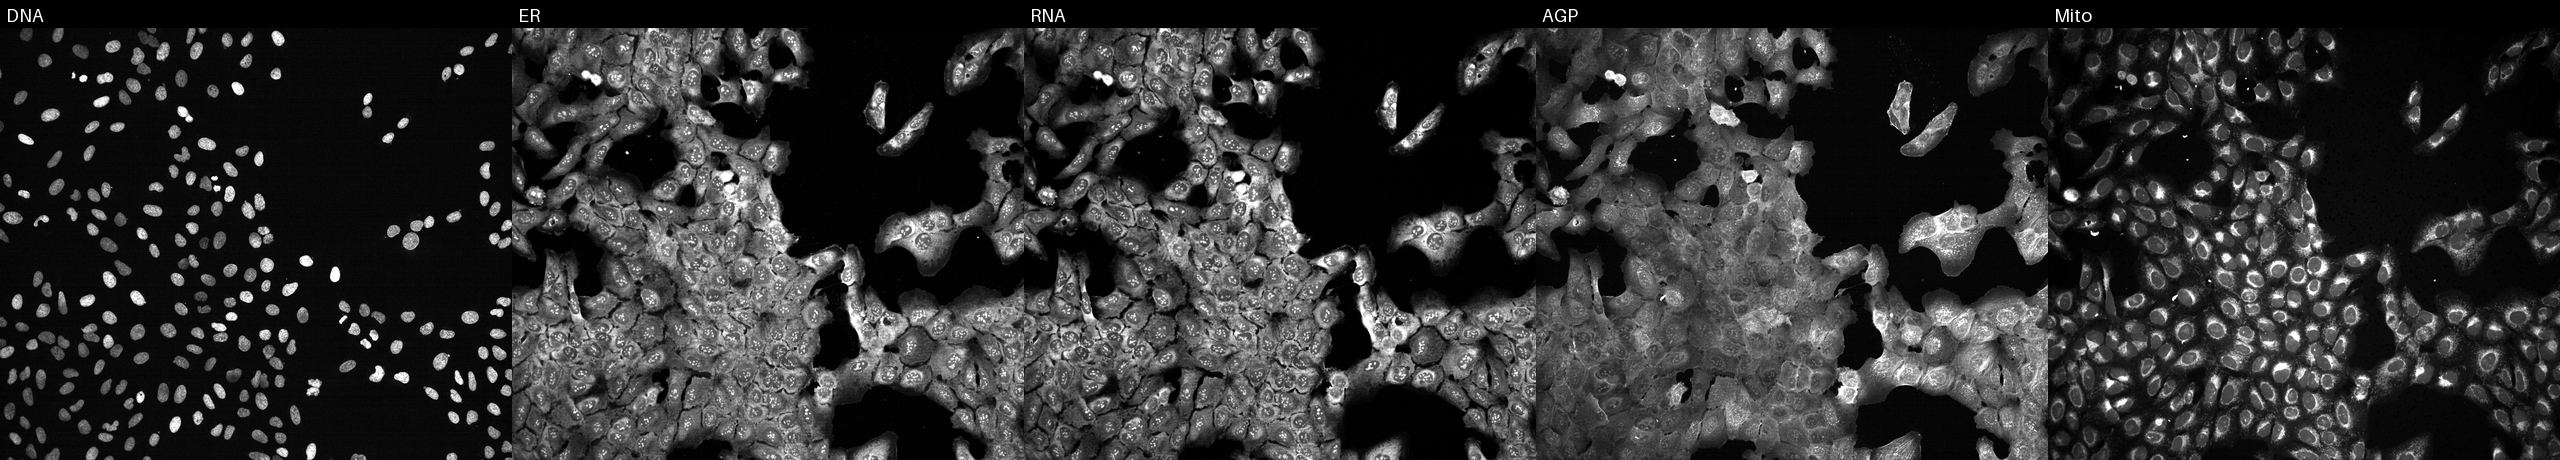
Five-channel Cell Painting image of U2OS cells CRISPR-edited to disrupt HBZ (JUMP id JCP2022_803030). Channels (left→right): Hoechst 33342, concanavalin A, SYTO 14, phalloidin and WGA, MitoTracker. Source 13, plate CP-CC9-R2-01, well B10.